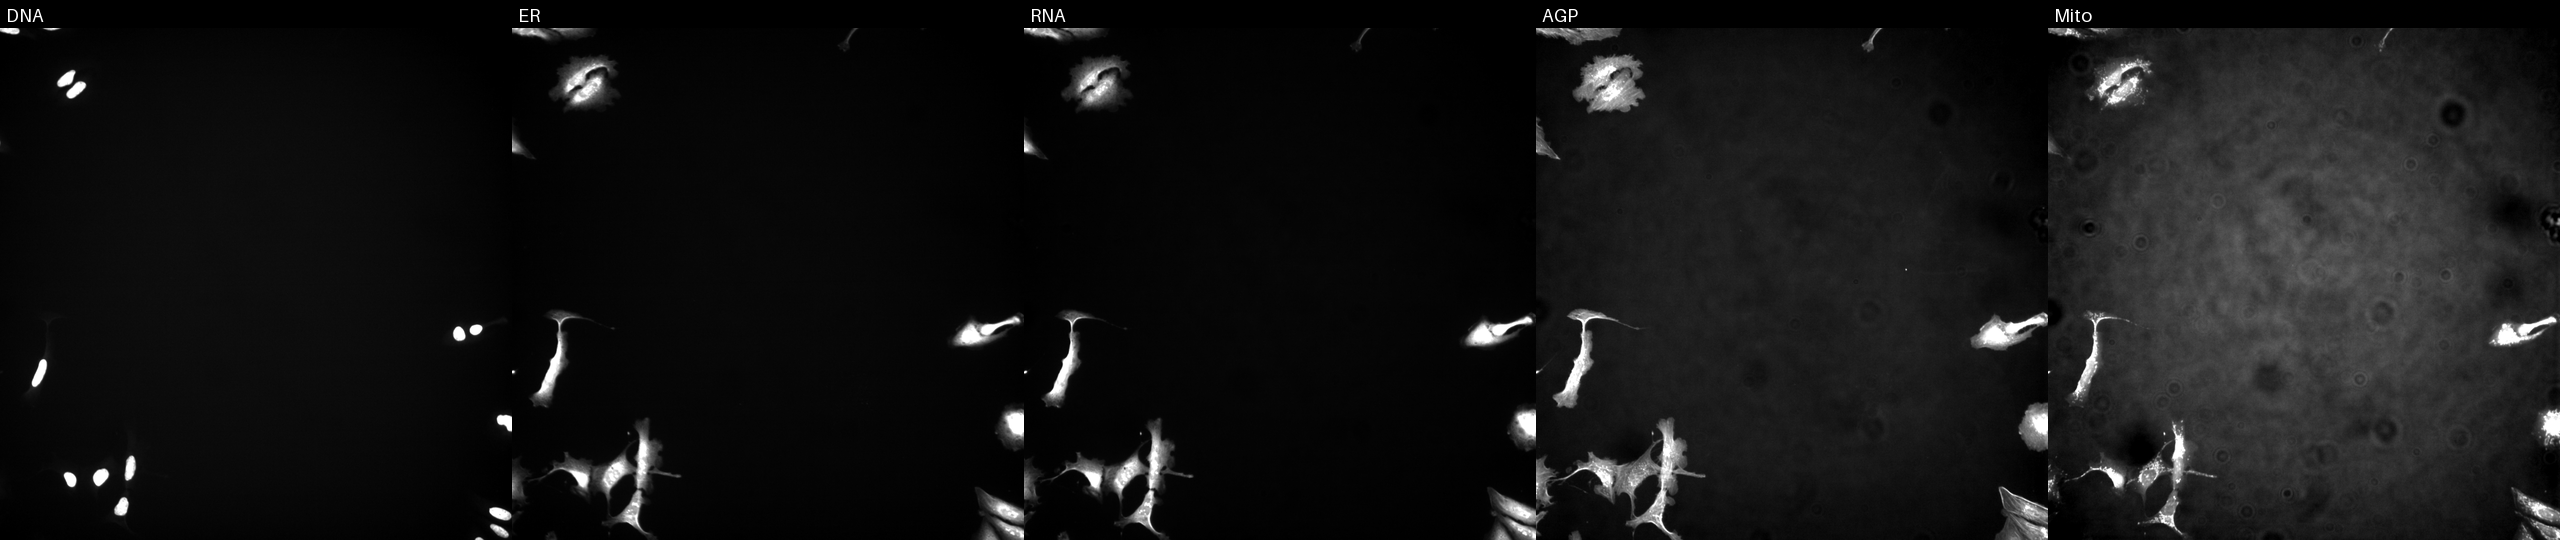
This image strip shows the five Cell Painting channels for a single field of U2OS cells transduced with an ORF construct for TTC7A. Channels (left→right): DNA (nuclei); ER (endoplasmic reticulum); RNA (nucleoli and cytoplasmic RNA); AGP (actin cytoskeleton, Golgi, and plasma membrane); Mito (mitochondria).